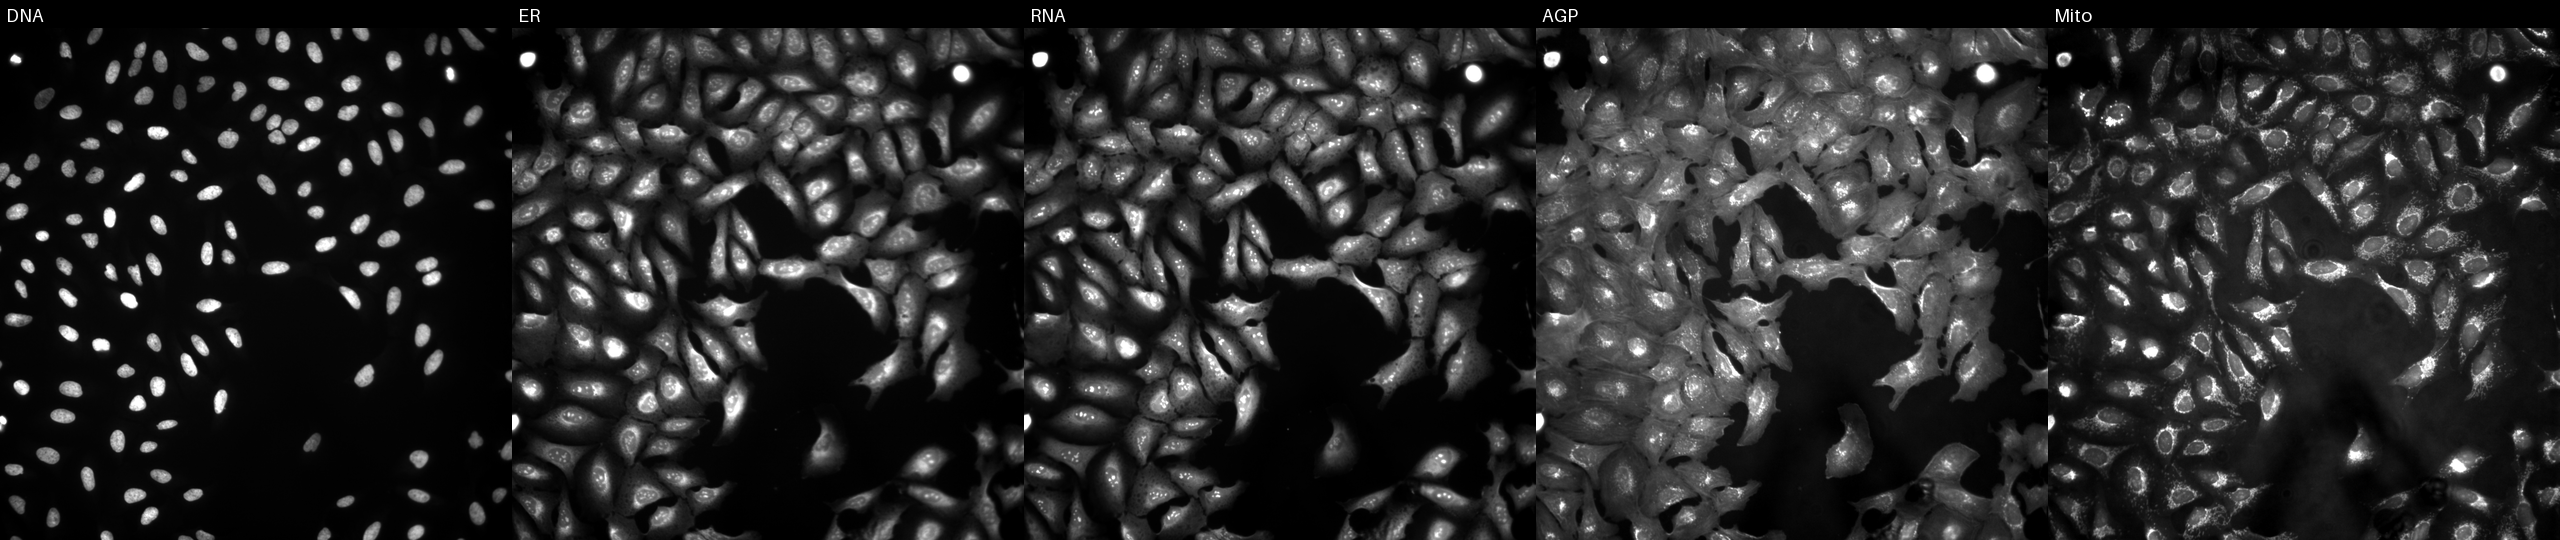
This image strip shows the five Cell Painting channels for a single field of U2OS cells transduced with an ORF construct for UTP4. The five panels, left to right, show DNA (nuclei); ER (endoplasmic reticulum); RNA (nucleoli and cytoplasmic RNA); AGP (actin cytoskeleton, Golgi, and plasma membrane); Mito (mitochondria). Source 4, plate BR00121543, well G22.